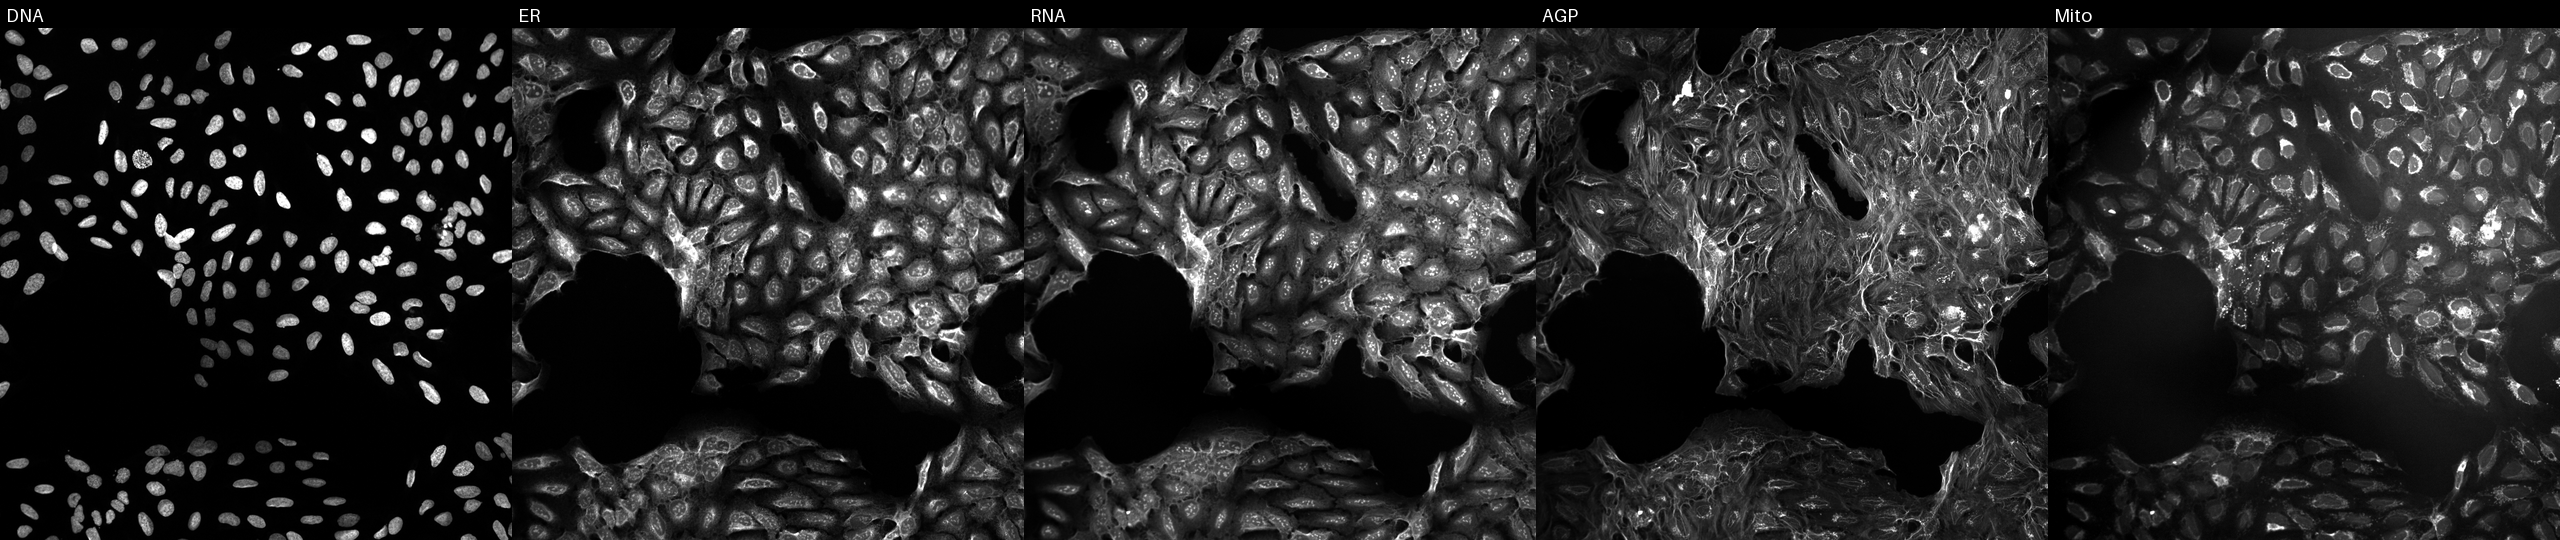
JUMP Cell Painting — COMPOUND plate. U2OS cells treated with DMSO vehicle only (negative control) (JUMP id JCP2022_033924). Panels show, left to right, DNA, ER, RNA, AGP, and Mito.